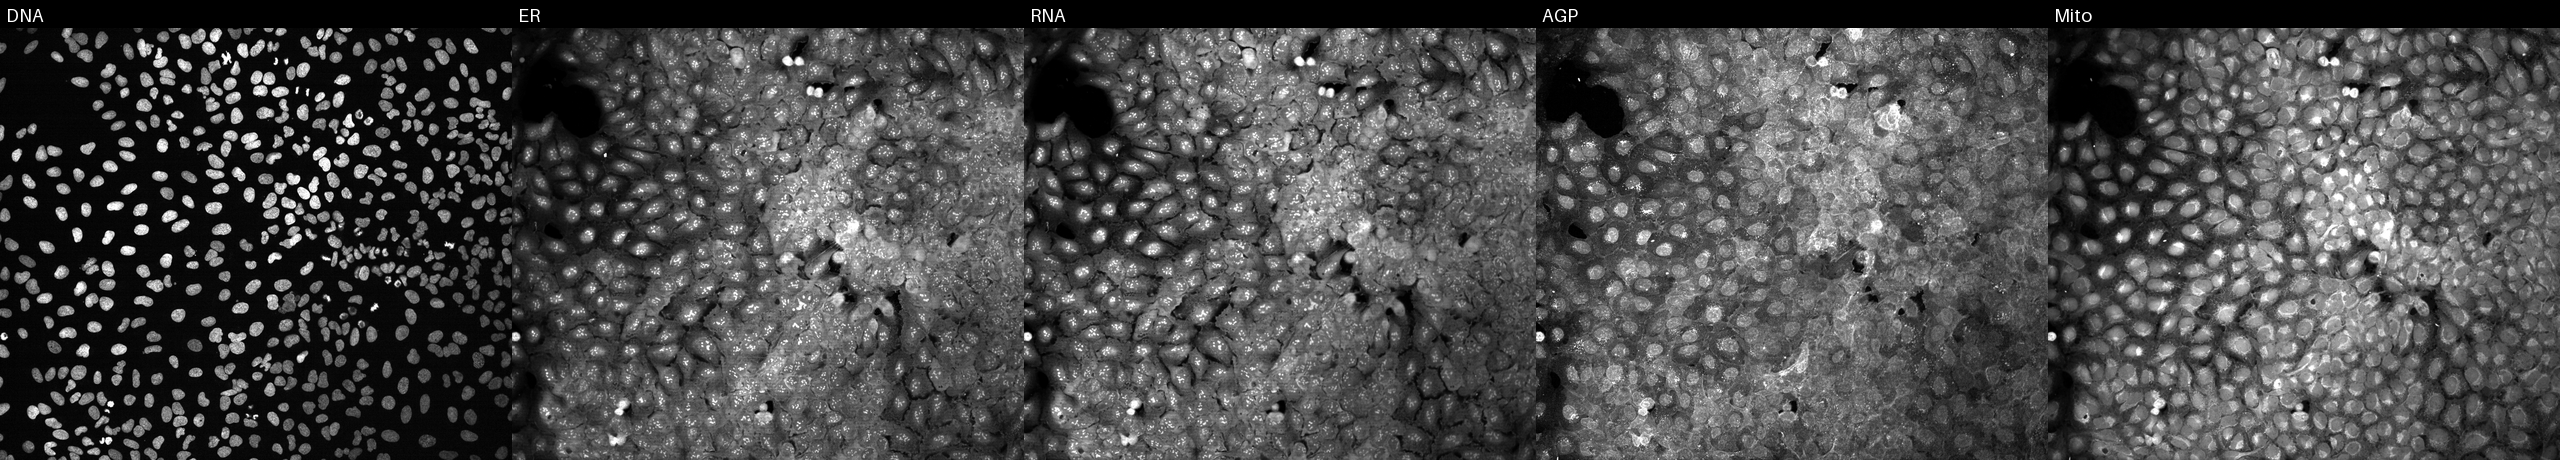
U2OS cells, Cell Painting assay, with no CRISPR guide (negative control) (JUMP id JCP2022_800001). The five panels, left to right, show DNA, ER, RNA, AGP, and Mito. Each panel is percentile-stretched 16-bit fluorescence.